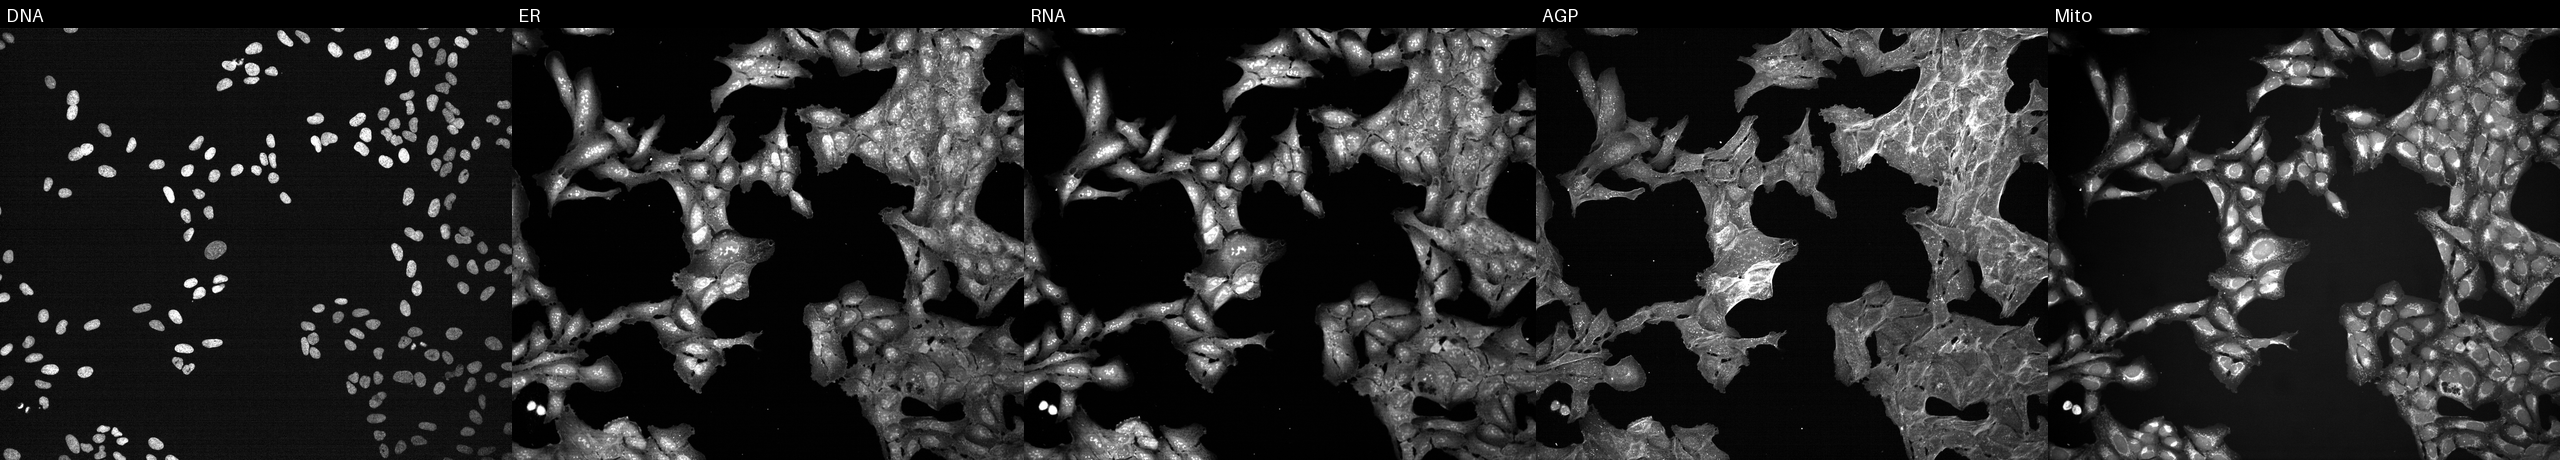
Five-channel Cell Painting image of U2OS cells exposed to a small-molecule compound (InChIKey MFDFERRIHVXMIY-UHFFFAOYSA-N) [SMILES: CCN(CC)CCOC(=O)c1ccc(N)cc1] (JUMP id JCP2022_053734). Panels show, left to right, DNA, ER, RNA, AGP, and Mito.